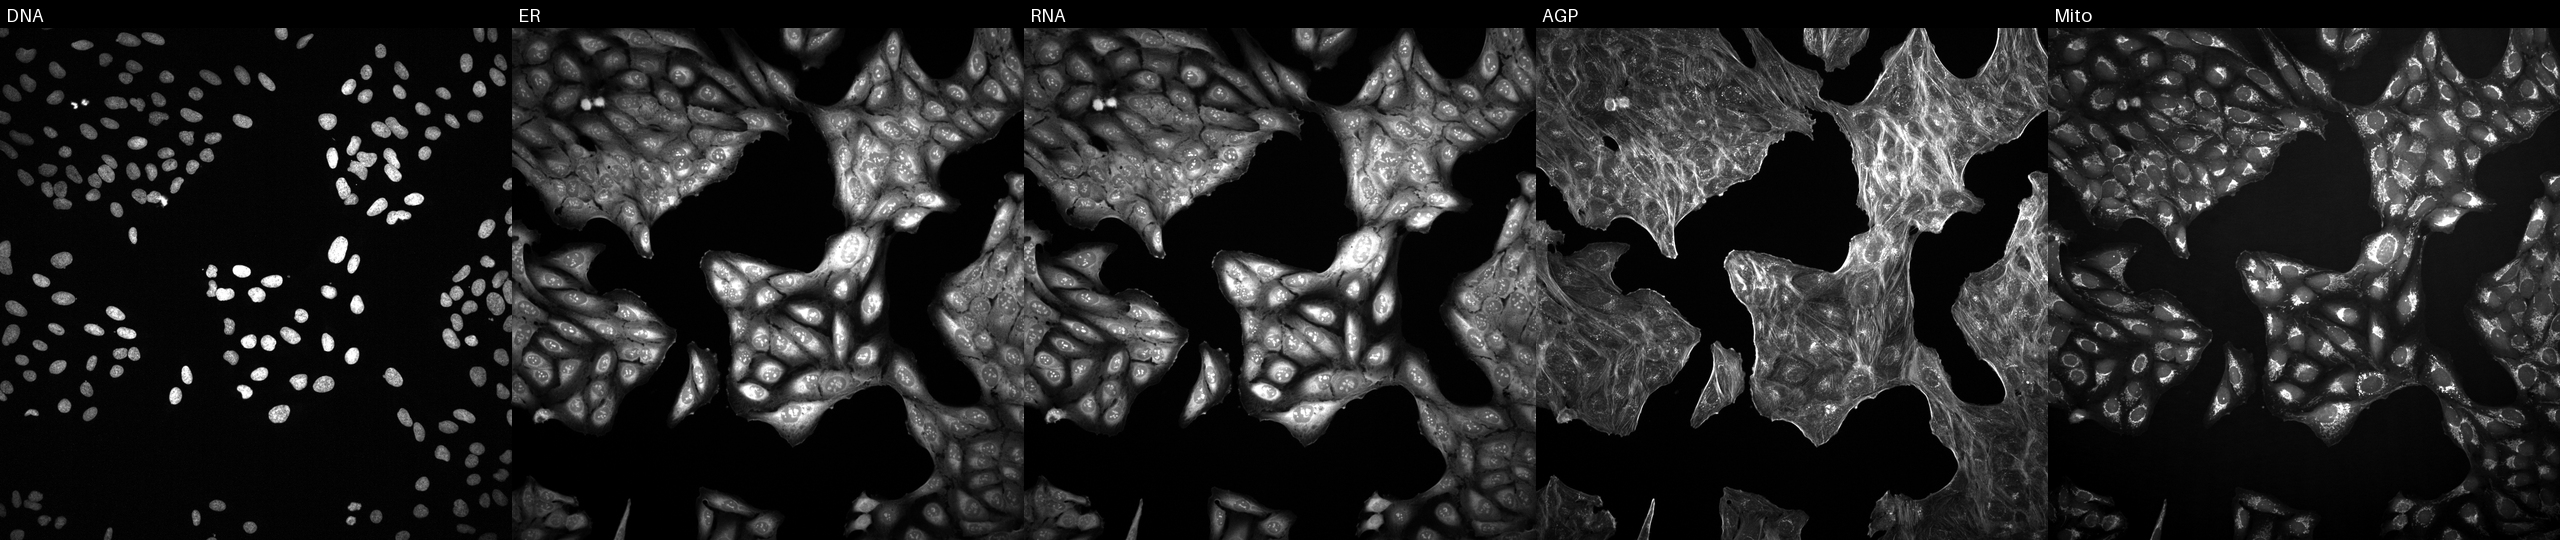
U2OS cells, Cell Painting assay, perturbed with a small-molecule compound (InChIKey KFAKESMKRPNZTM-UHFFFAOYSA-N) (JUMP id JCP2022_044197). From left to right: DNA, ER, RNA, AGP, and Mito. Each panel is percentile-stretched 16-bit fluorescence.